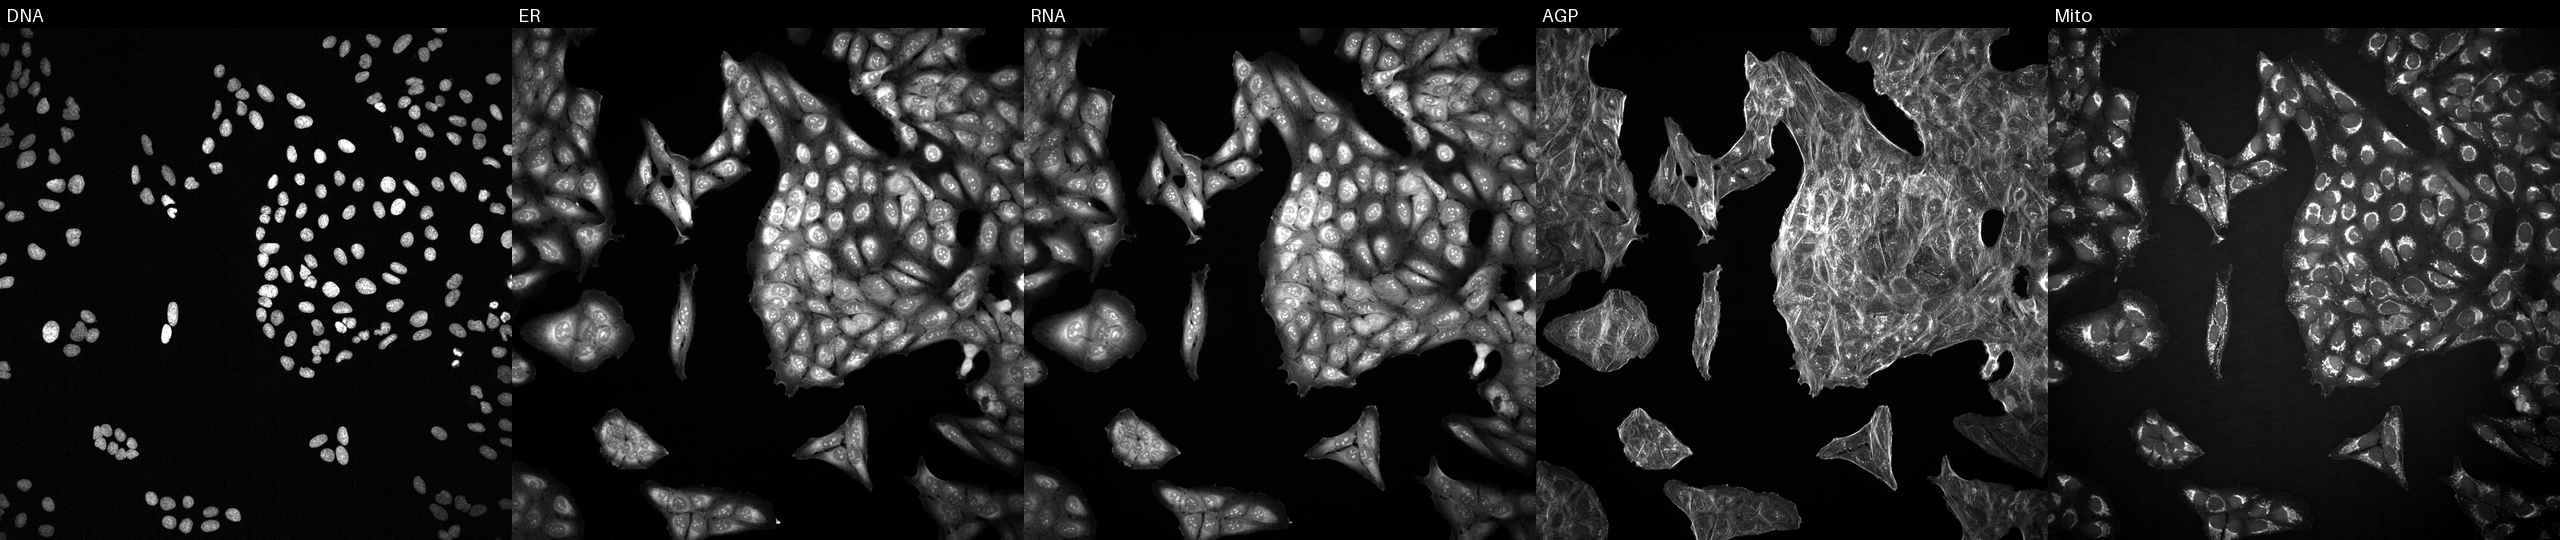
From left to right: DNA (nuclei); ER (endoplasmic reticulum); RNA (nucleoli and cytoplasmic RNA); AGP (actin cytoskeleton, Golgi, and plasma membrane); Mito (mitochondria). U2OS osteosarcoma cells exposed to a small-molecule compound (JUMP id JCP2022_074697). Cell Painting assay, JUMP-CP dataset.